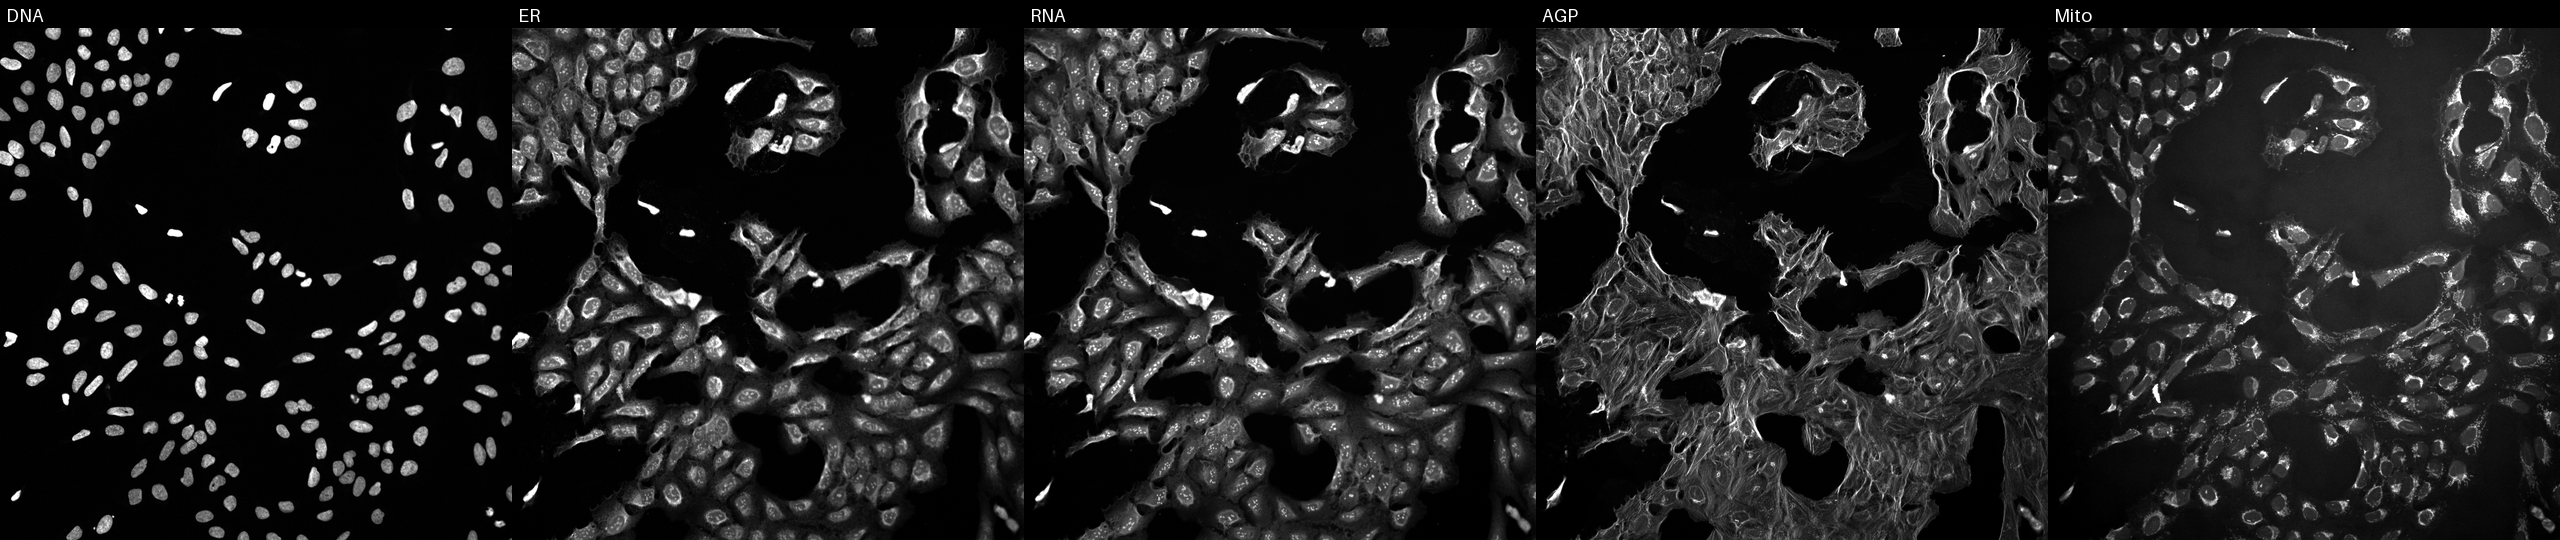
The five panels, left to right, show Hoechst 33342, concanavalin A, SYTO 14, phalloidin and WGA, MitoTracker. U2OS osteosarcoma cells exposed to DMSO alone as a negative control (JUMP id JCP2022_033924). Cell Painting assay, JUMP-CP dataset.